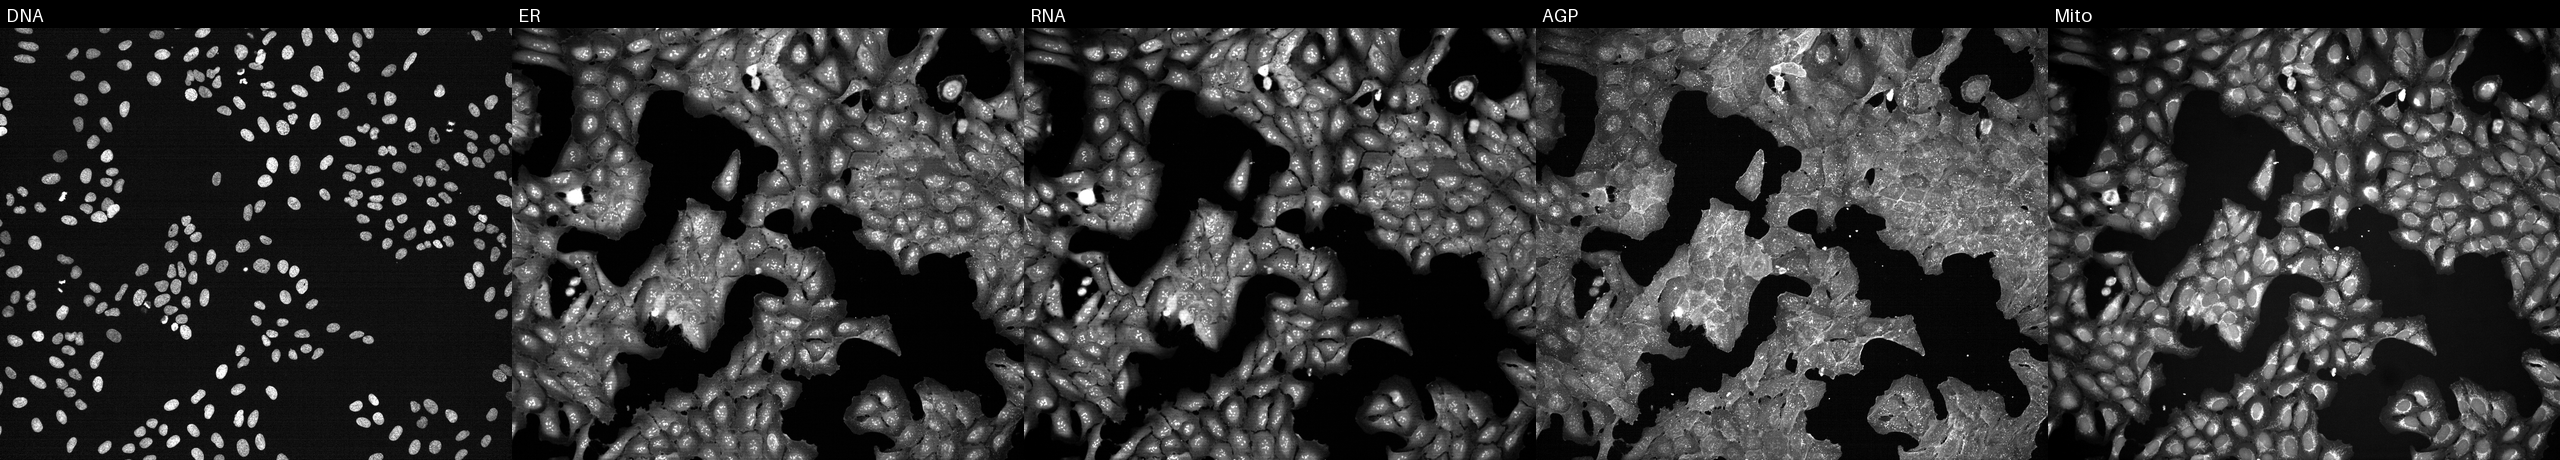
Channels (left→right): DNA (nuclei); ER (endoplasmic reticulum); RNA (nucleoli and cytoplasmic RNA); AGP (actin cytoskeleton, Golgi, and plasma membrane); Mito (mitochondria). U2OS osteosarcoma cells treated with a small-molecule compound (InChIKey WRLVHADVOGFZOZ-UHFFFAOYSA-N). Cell Painting assay, JUMP-CP dataset.